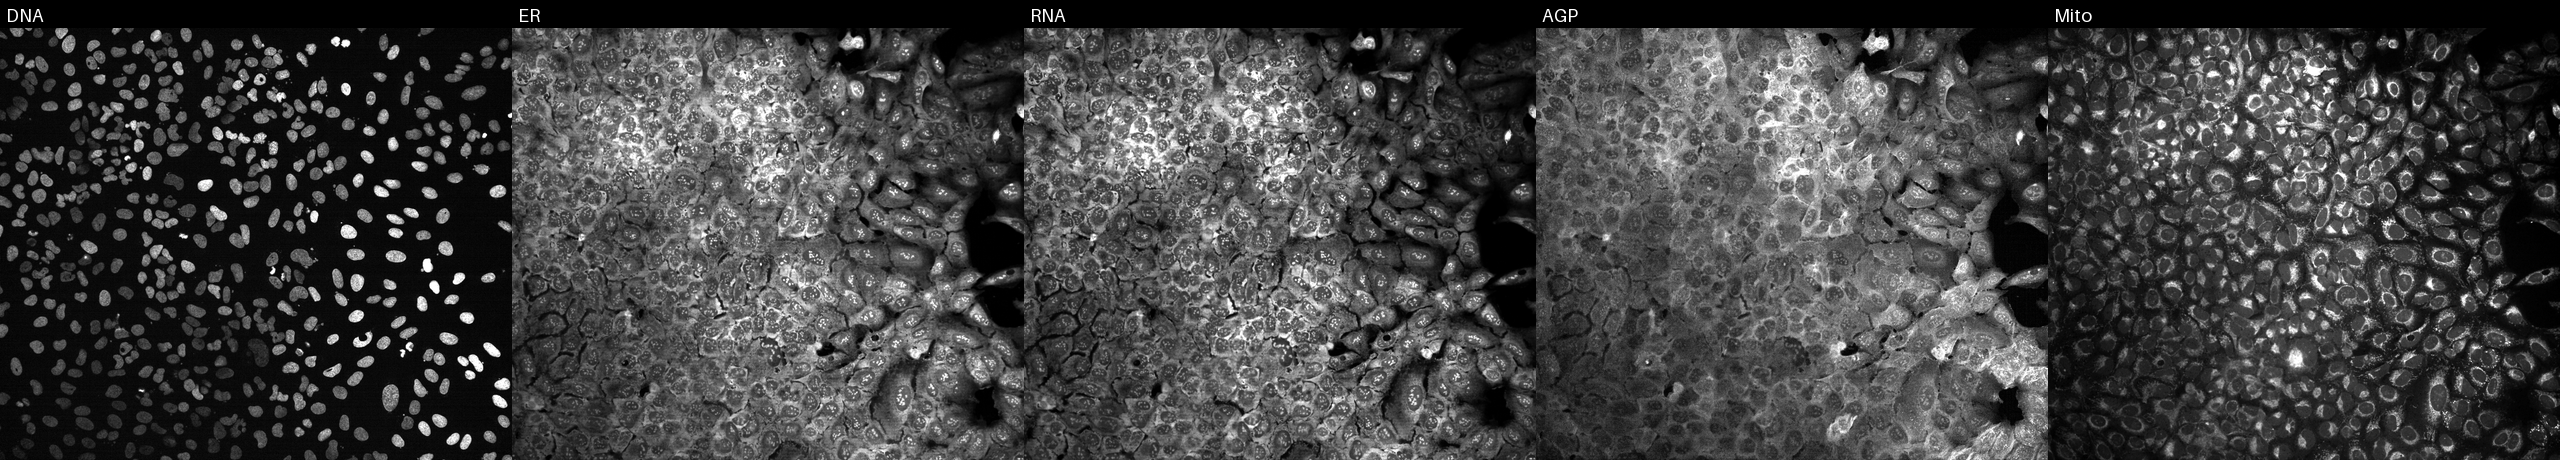
U2OS cells, Cell Painting assay, CRISPR-edited to disrupt GJA4 (JUMP id JCP2022_802693). Channels (left→right): DNA (nuclei); ER (endoplasmic reticulum); RNA (nucleoli and cytoplasmic RNA); AGP (actin cytoskeleton, Golgi, and plasma membrane); Mito (mitochondria). Each panel is percentile-stretched 16-bit fluorescence. Source 13, plate CP-CC9-R3-01, well N04.